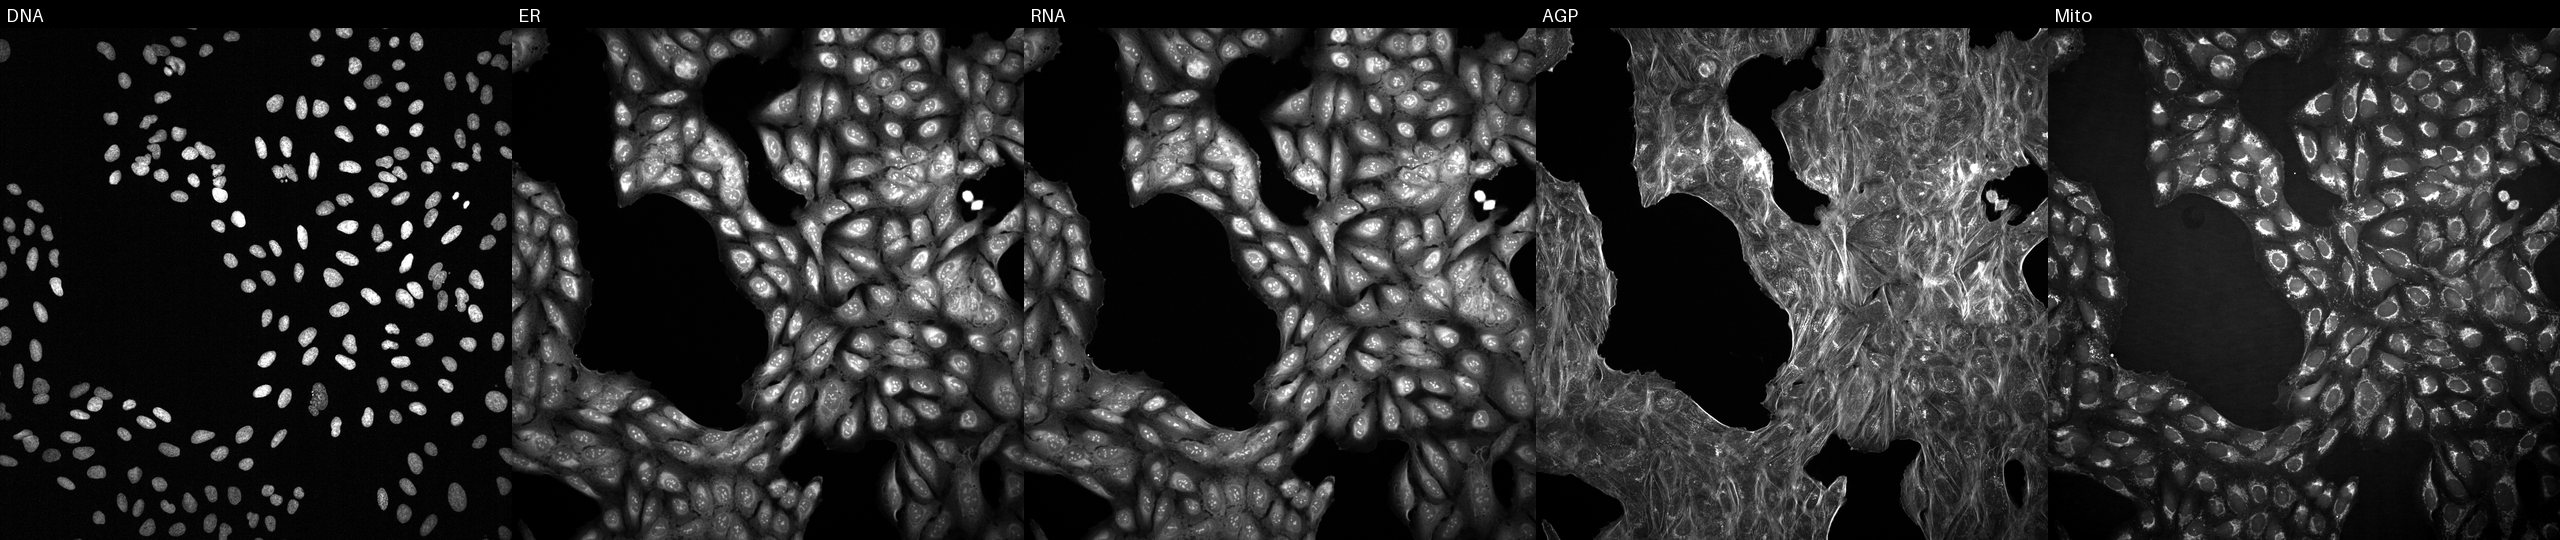
U2OS cells, Cell Painting assay, with an unidentified perturbation (not annotated in JUMP metadata). From left to right: DNA, ER, RNA, AGP, and Mito. Each panel is percentile-stretched 16-bit fluorescence.